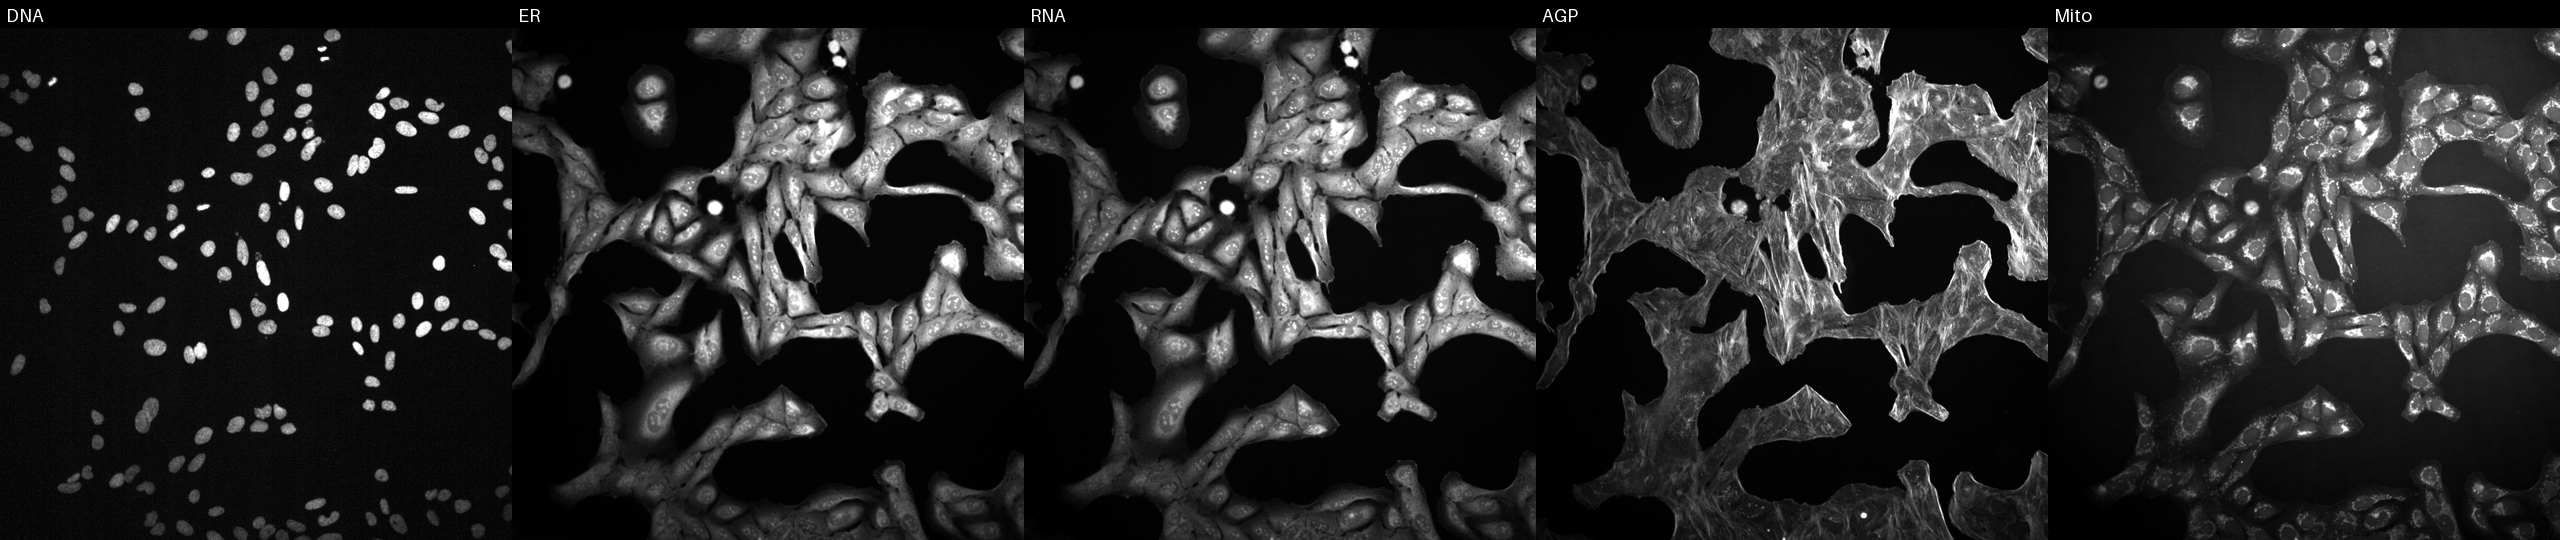
U2OS cells, Cell Painting assay, exposed to a small-molecule compound (InChIKey PMATZTZNYRCHOR-UHFFFAOYSA-N) (JUMP id JCP2022_069491). Channels (left→right): DNA, ER, RNA, AGP, and Mito. Each panel is percentile-stretched 16-bit fluorescence.